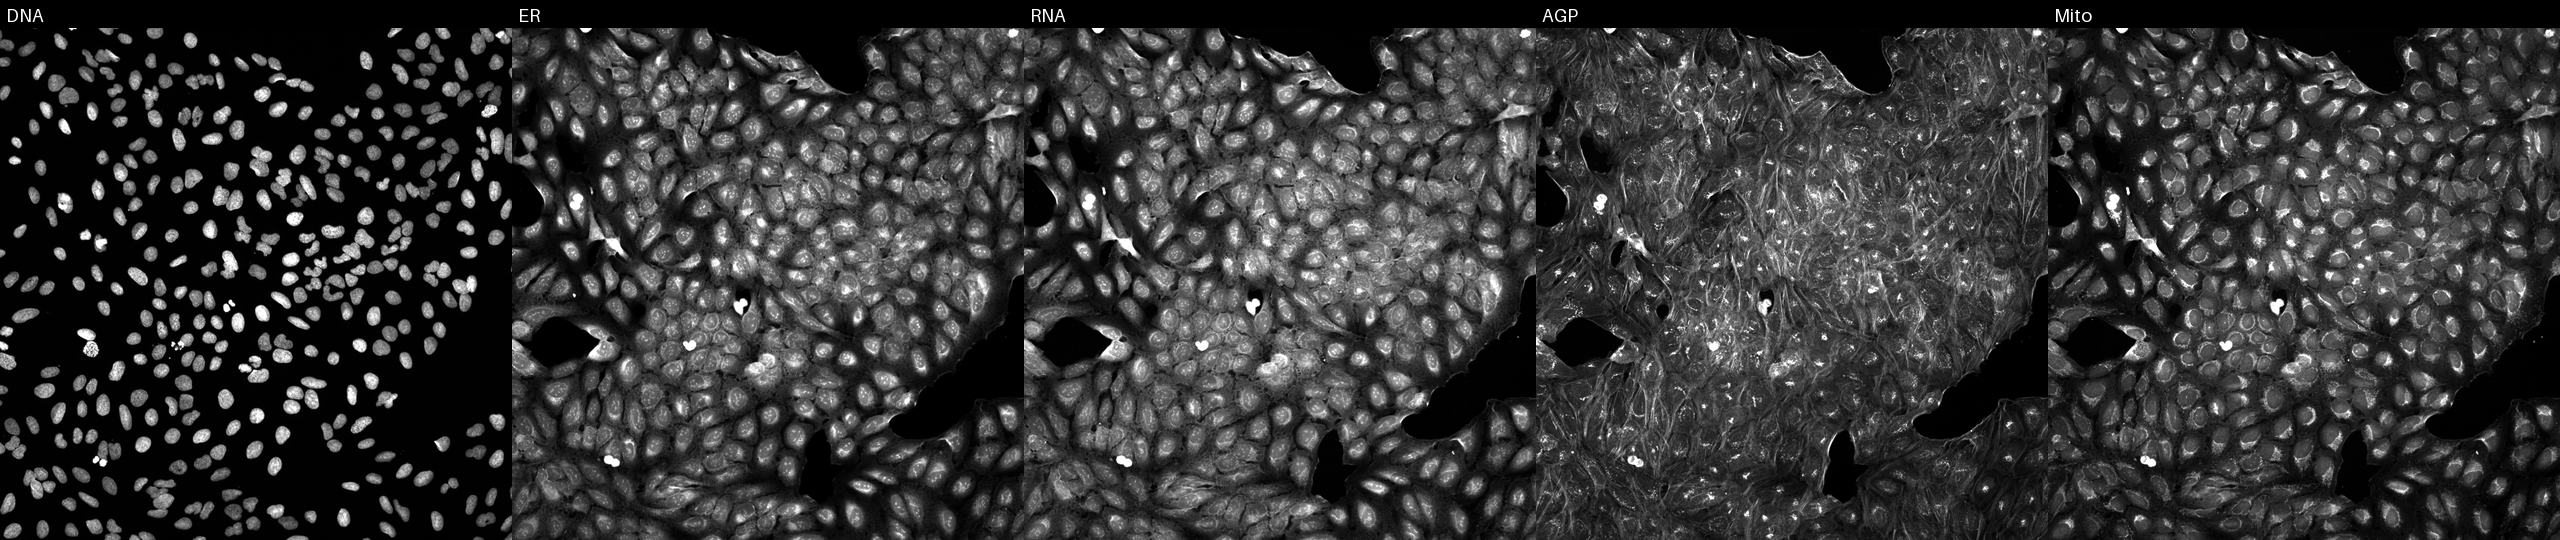
This image strip shows the five Cell Painting channels for a single field of U2OS cells treated with a small-molecule compound (InChIKey ZEYGGQSJXXXZCQ-UHFFFAOYSA-N) (JUMP id JCP2022_112869). Channels (left→right): DNA (nuclei); ER (endoplasmic reticulum); RNA (nucleoli and cytoplasmic RNA); AGP (actin cytoskeleton, Golgi, and plasma membrane); Mito (mitochondria). Source 5, plate APTJUM106, well J16.